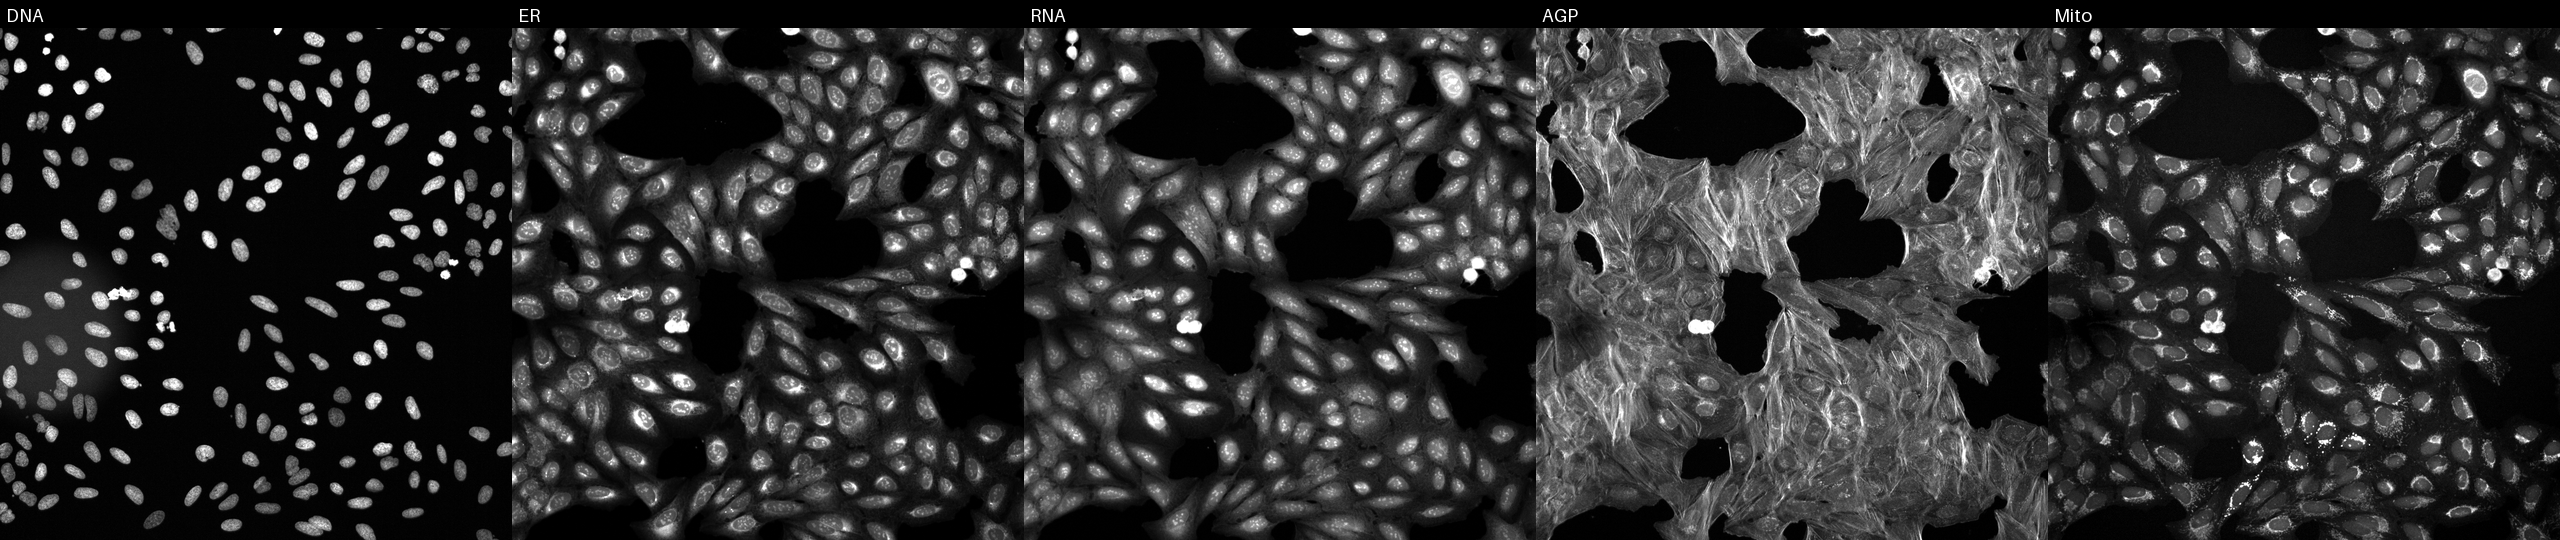
High-content fluorescence microscopy (Cell Painting). Cell line: U2OS. Perturbation: treated with a small-molecule compound (InChIKey NMPJWBKMLNZHJQ-UHFFFAOYSA-N). Channels (left→right): Hoechst 33342, concanavalin A, SYTO 14, phalloidin and WGA, MitoTracker.